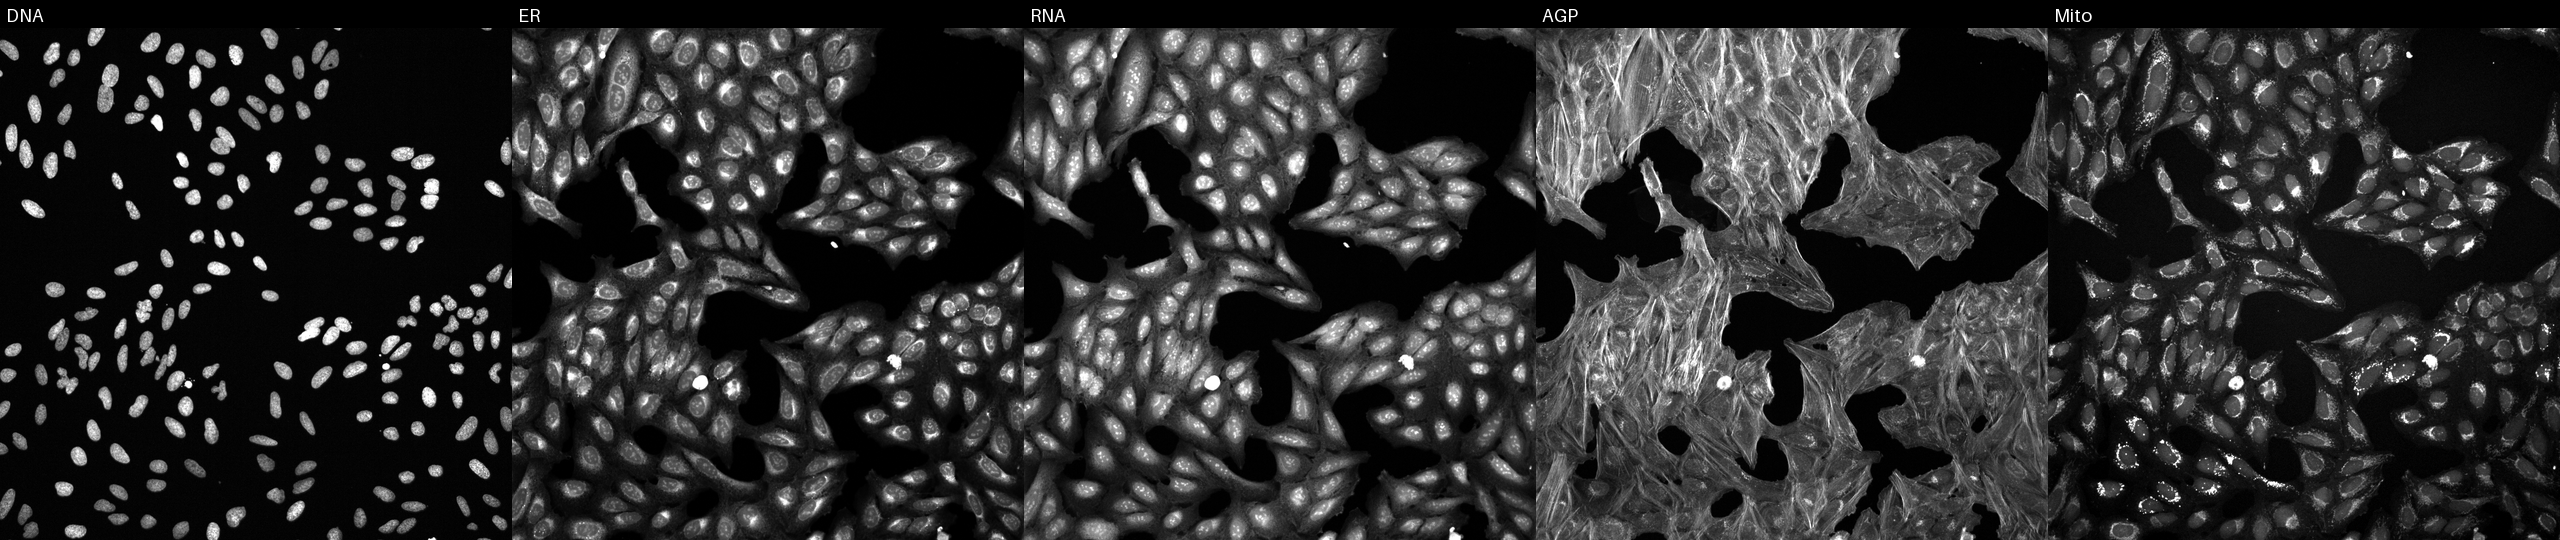
U2OS cells, Cell Painting assay, treated with a small-molecule compound (InChIKey YAZOFTNTURRQNE-UHFFFAOYSA-N) (JUMP id JCP2022_107320). The five panels, left to right, show DNA, ER, RNA, AGP, and Mito. Each panel is percentile-stretched 16-bit fluorescence.